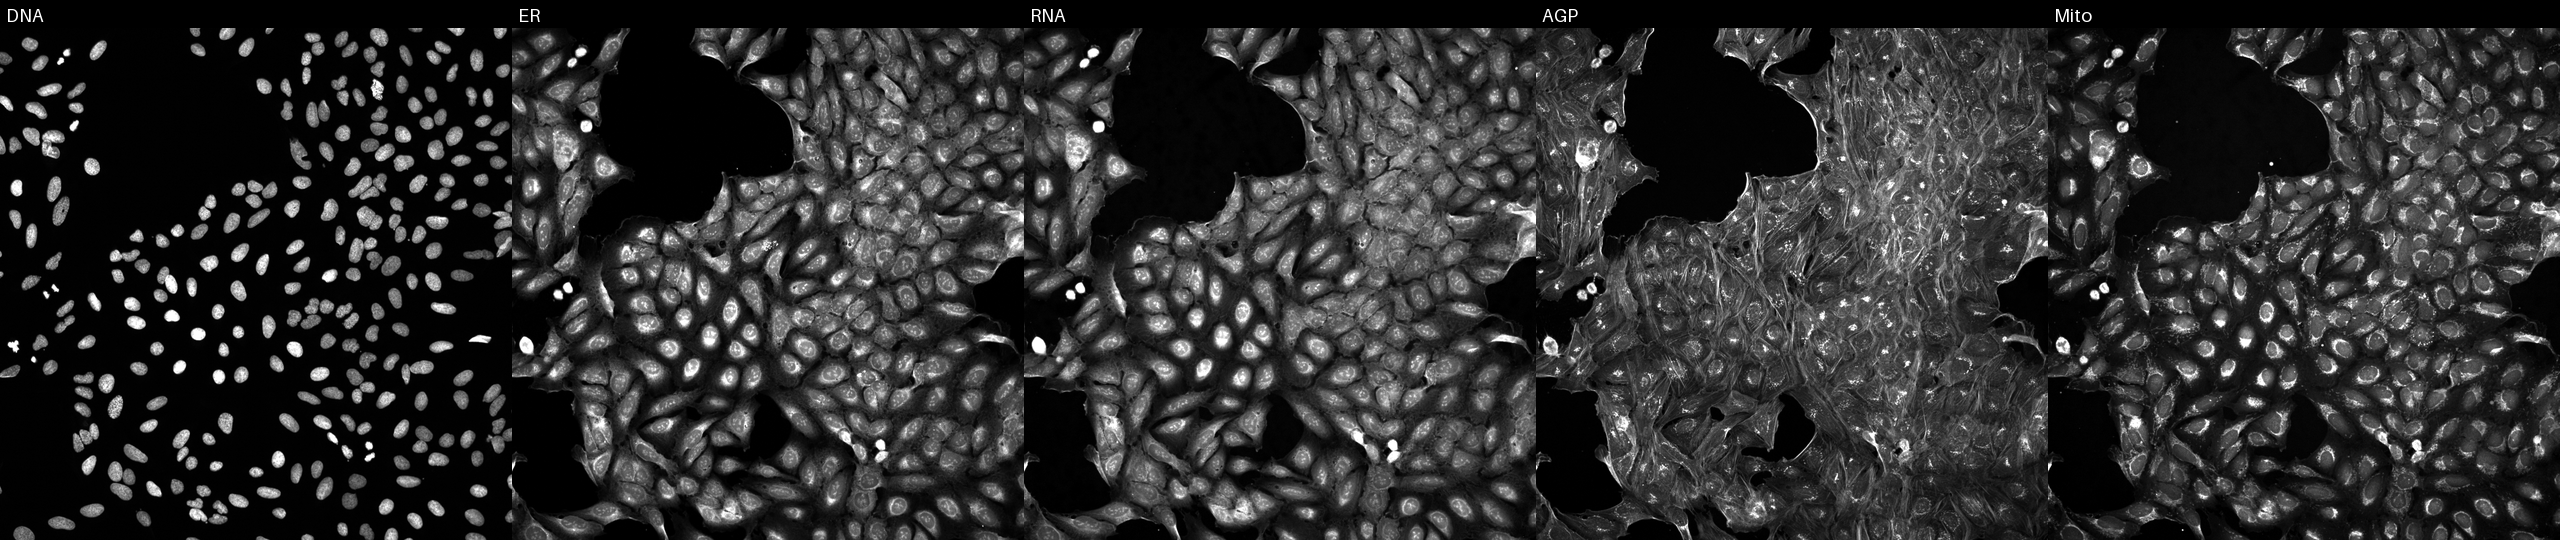
High-content fluorescence microscopy (Cell Painting). Cell line: U2OS. Perturbation: exposed to DMSO alone as a negative control (JUMP id JCP2022_033924). Panels show, left to right, DNA (nuclei); ER (endoplasmic reticulum); RNA (nucleoli and cytoplasmic RNA); AGP (actin cytoskeleton, Golgi, and plasma membrane); Mito (mitochondria). Source 5, plate ACPJUM032, well B12.